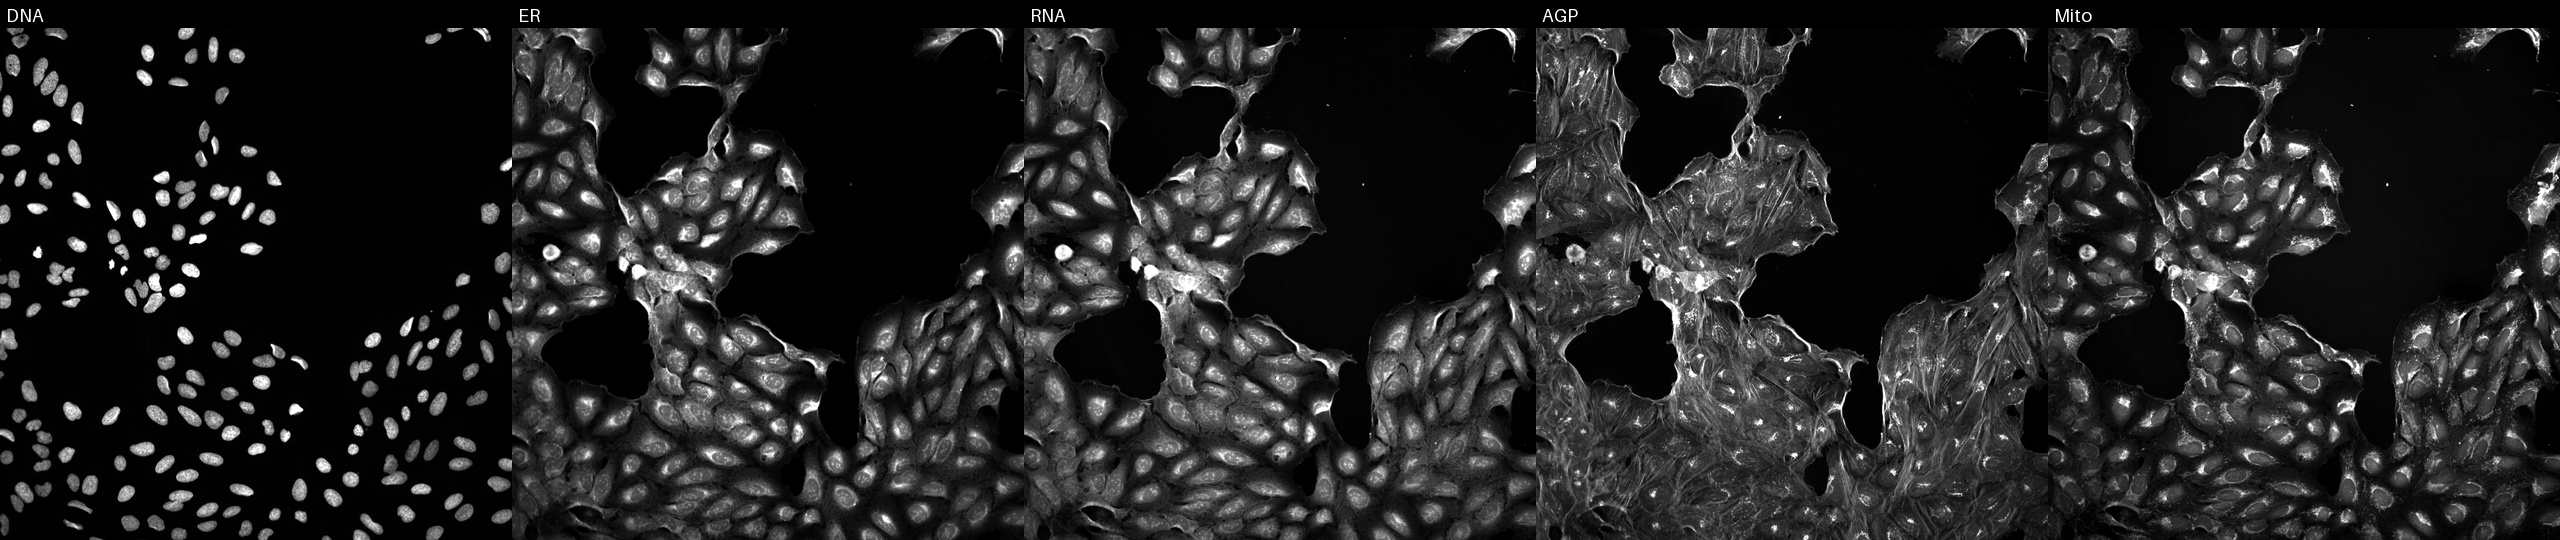
The five panels, left to right, show DNA, ER, RNA, AGP, and Mito. U2OS osteosarcoma cells exposed to a small-molecule compound (JUMP id JCP2022_027911). Cell Painting assay, JUMP-CP dataset.